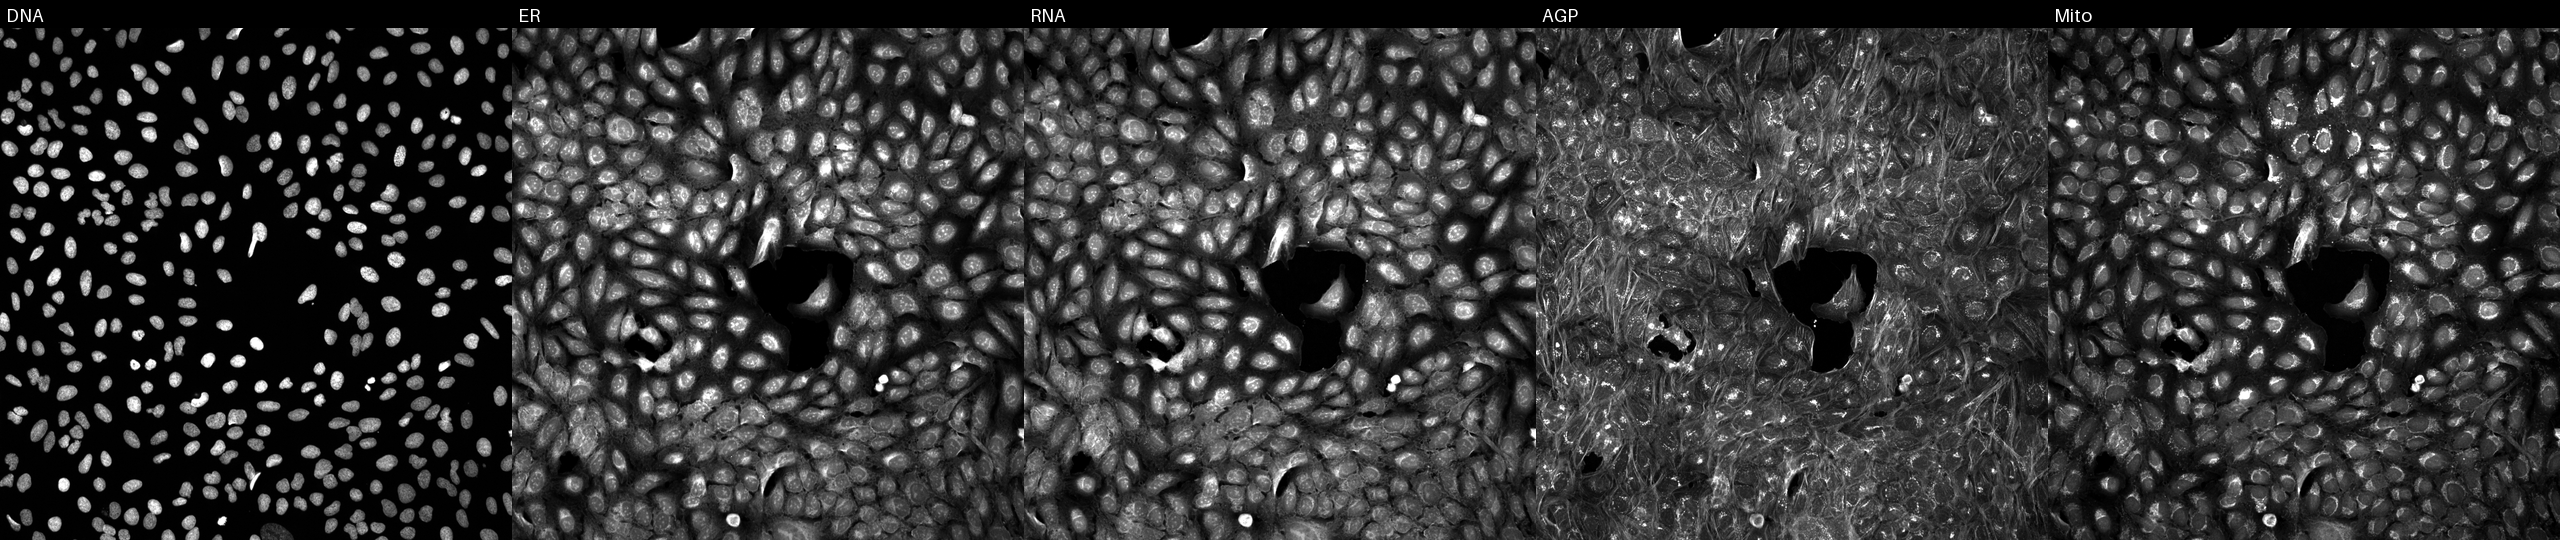
Five-channel Cell Painting image of U2OS cells exposed to a small-molecule compound (InChIKey LTZVFRDHUCTNOK-UHFFFAOYSA-N) [SMILES: CCN(CC)S(=O)(=O)c1cccc(NCc2csc(COc3ccc(C)cc3)n2)c1]. Panels show, left to right, Hoechst 33342, concanavalin A, SYTO 14, phalloidin and WGA, MitoTracker. Source 5, plate APTJUM106, well J09.